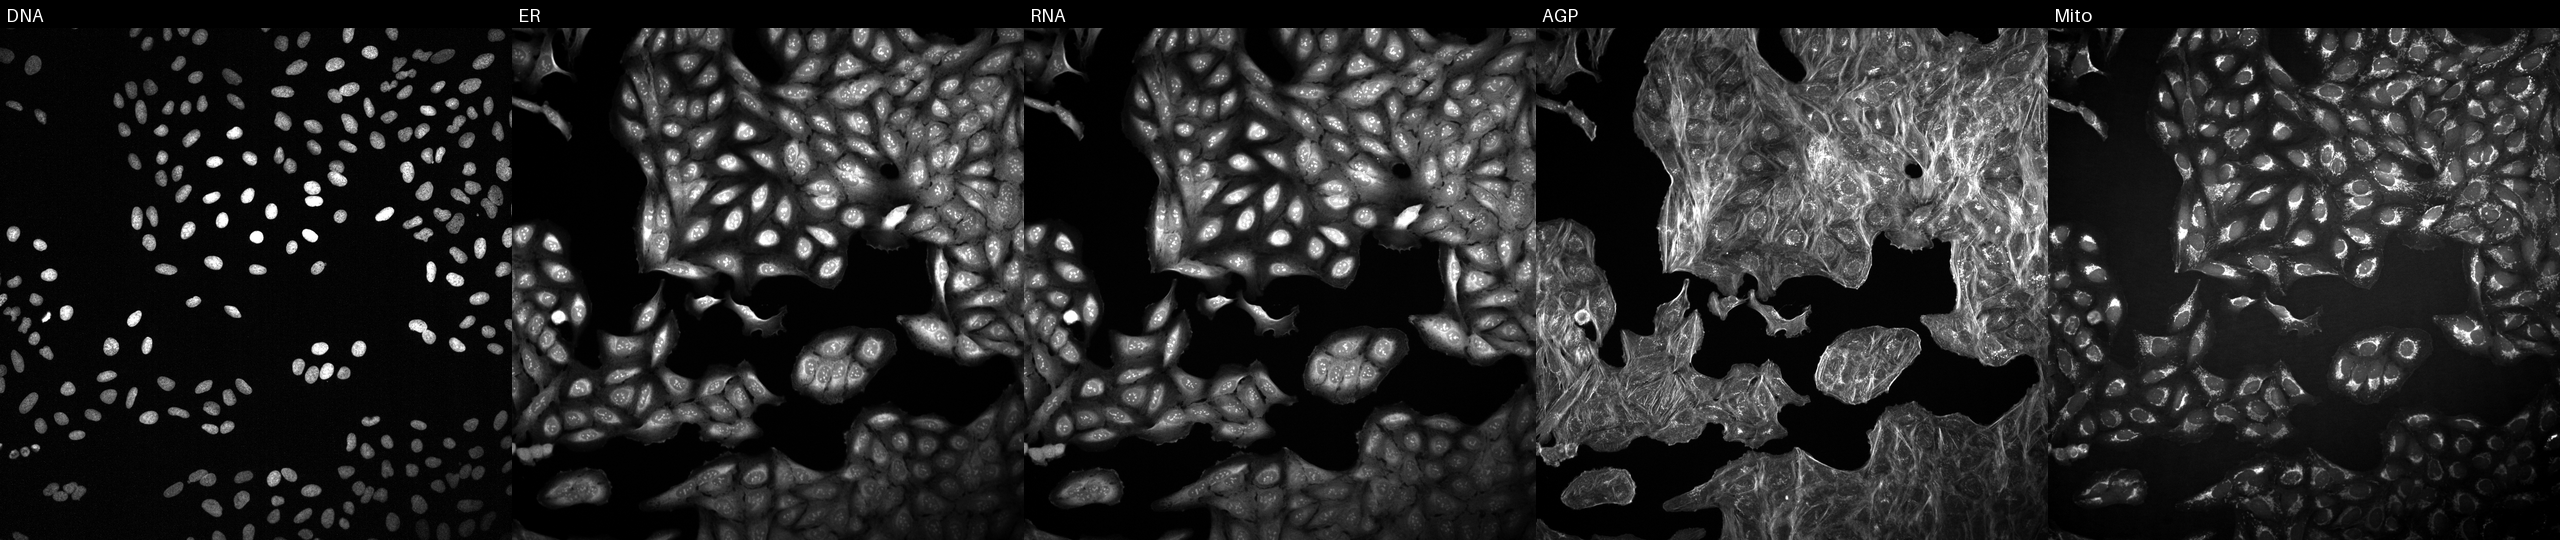
U2OS cells, Cell Painting assay, perturbed with a small-molecule compound. The five panels, left to right, show DNA (nuclei); ER (endoplasmic reticulum); RNA (nucleoli and cytoplasmic RNA); AGP (actin cytoskeleton, Golgi, and plasma membrane); Mito (mitochondria). Each panel is percentile-stretched 16-bit fluorescence. Source 2, plate 1053601763, well A22.